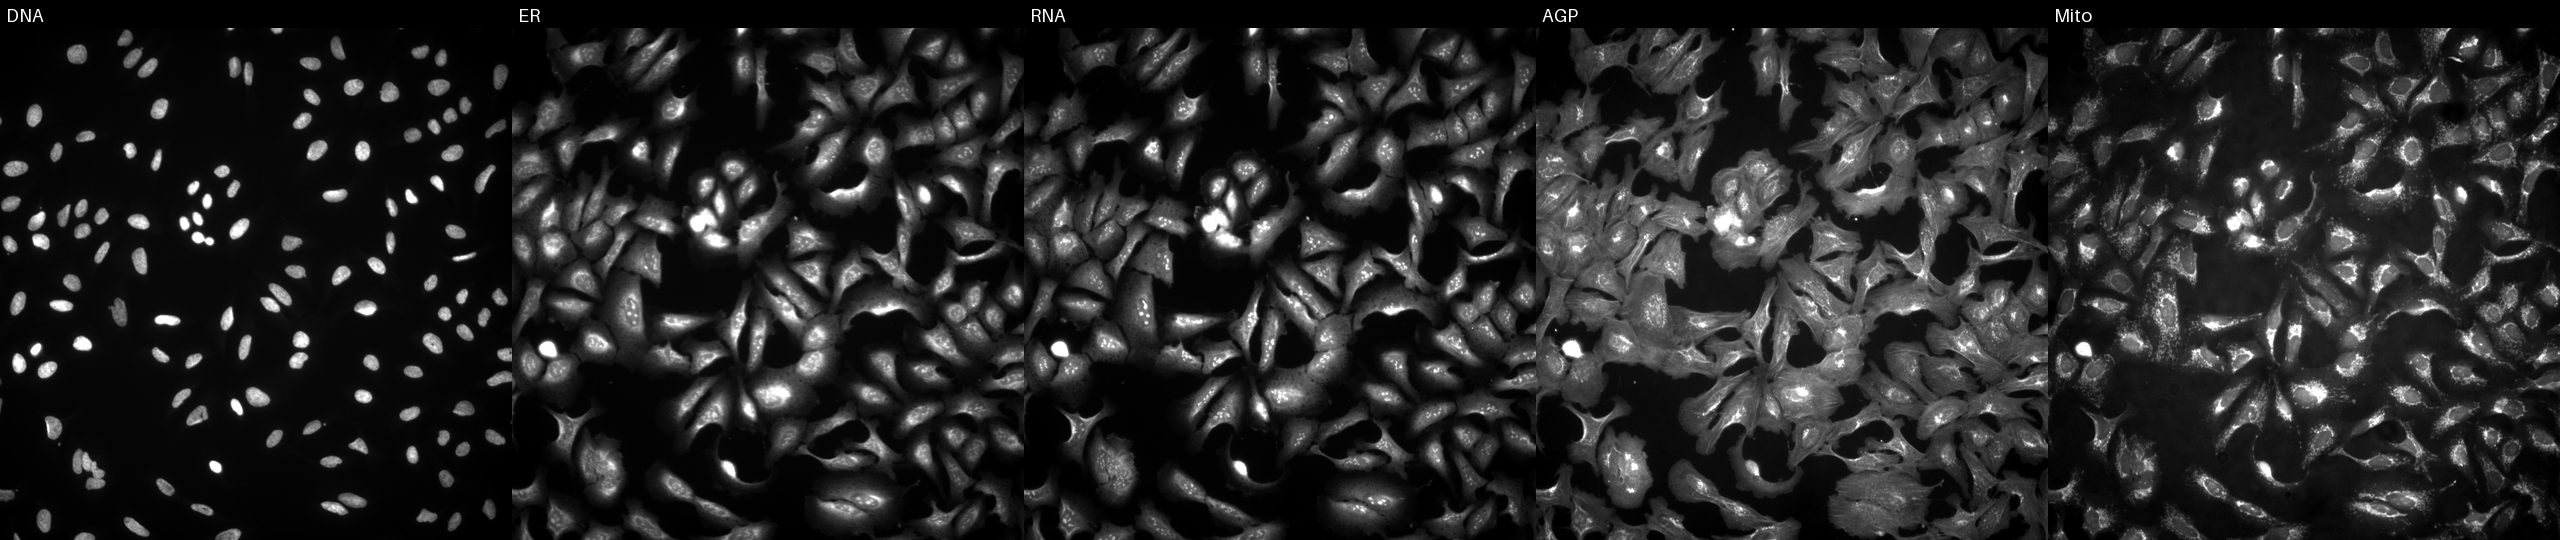
From left to right: DNA (nuclei); ER (endoplasmic reticulum); RNA (nucleoli and cytoplasmic RNA); AGP (actin cytoskeleton, Golgi, and plasma membrane); Mito (mitochondria). U2OS osteosarcoma cells overexpressing SIRPD via ORF transduction. Cell Painting assay, JUMP-CP dataset.